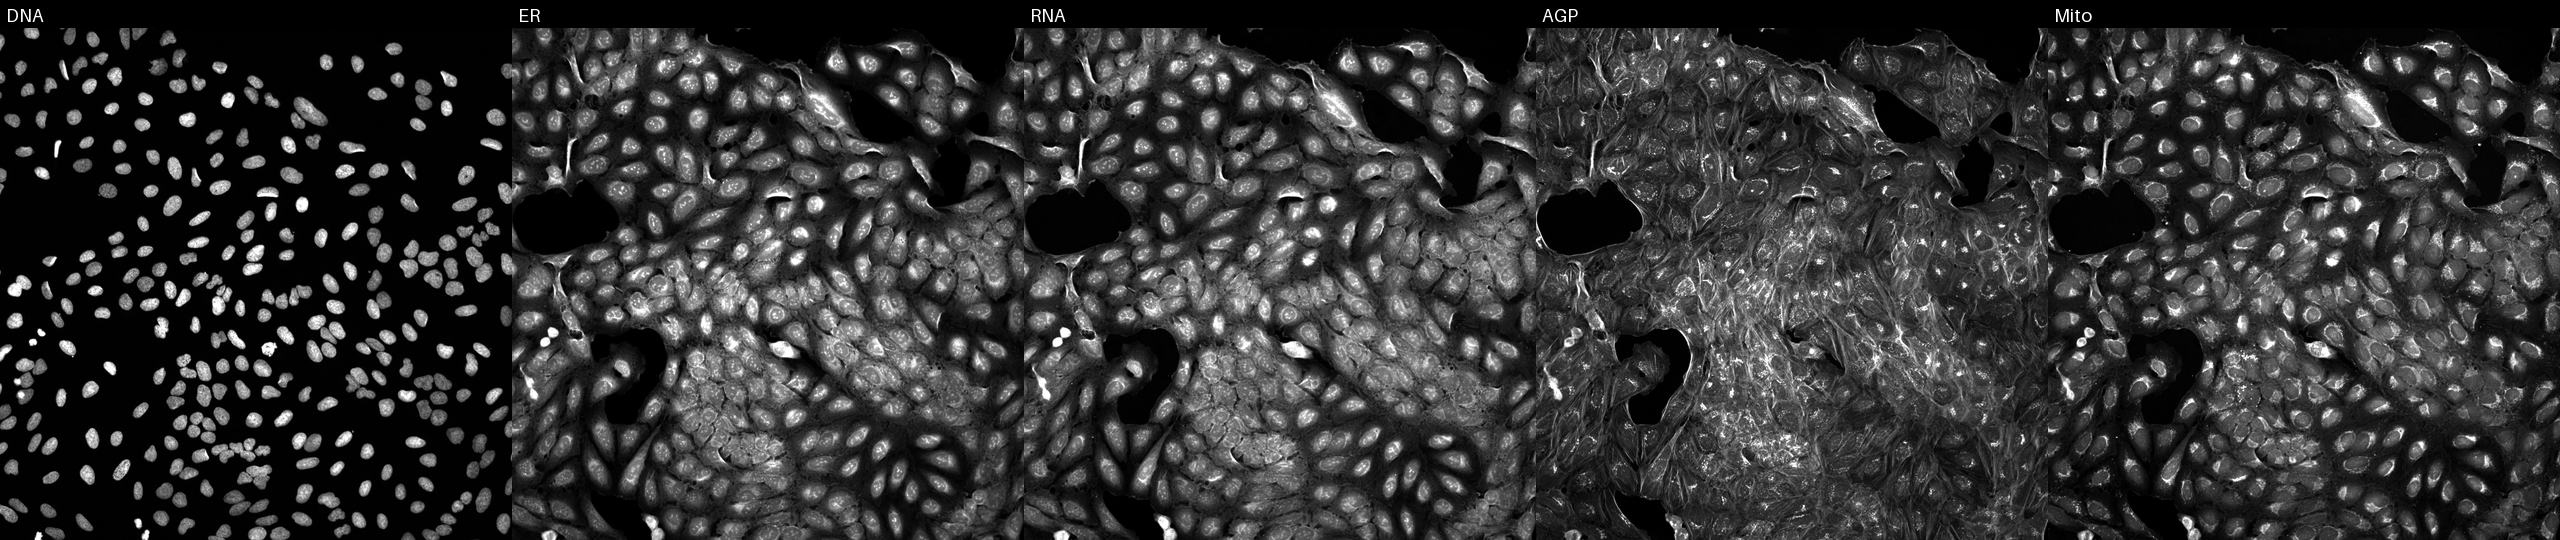
Five-channel Cell Painting image of U2OS cells perturbed with a small-molecule compound (JUMP id JCP2022_015412). Channels (left→right): DNA, ER, RNA, AGP, and Mito.